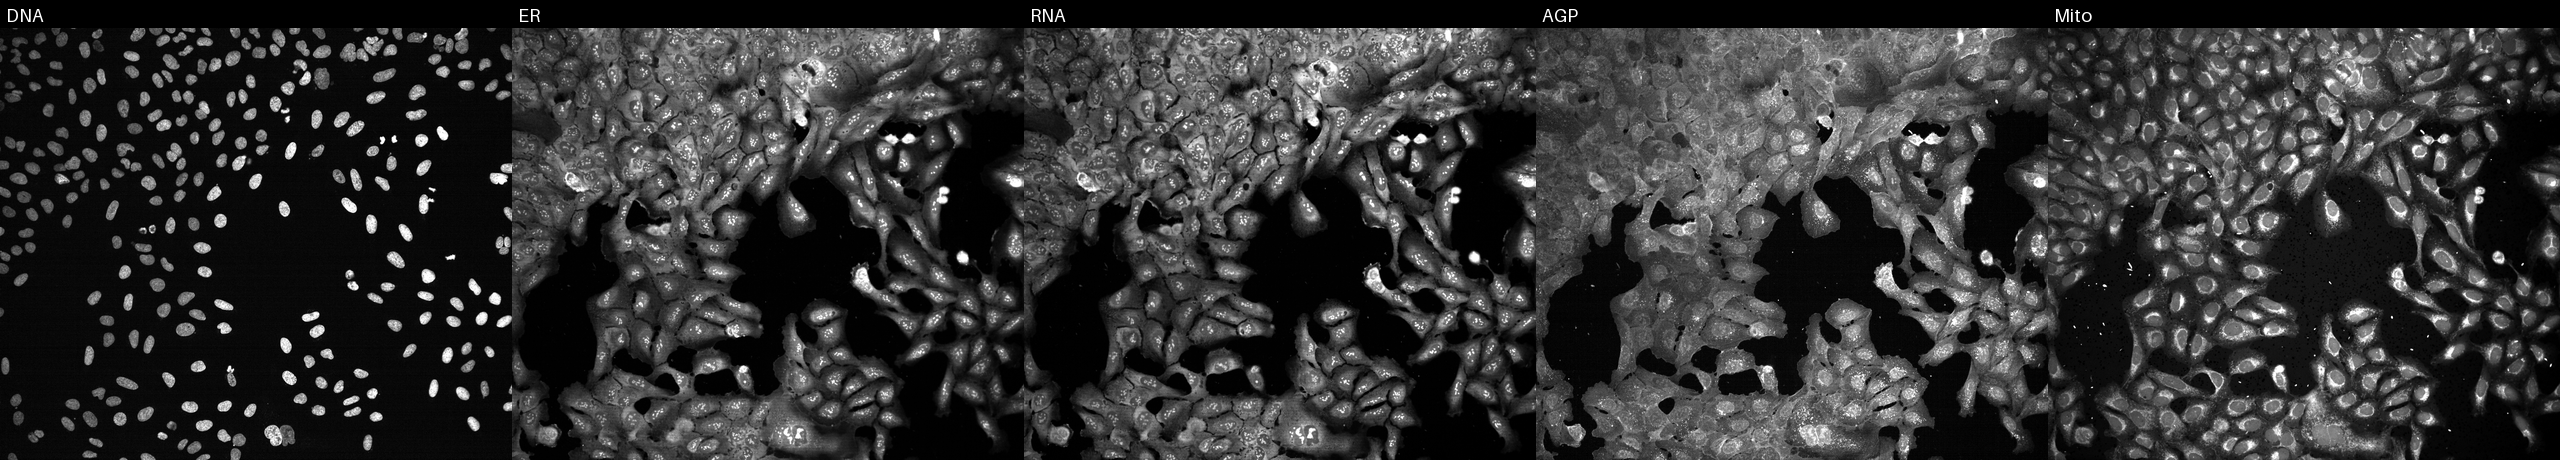
U2OS cells, Cell Painting assay, with AGBL2 knocked out by CRISPR (JUMP id JCP2022_800301). Channels (left→right): DNA (nuclei); ER (endoplasmic reticulum); RNA (nucleoli and cytoplasmic RNA); AGP (actin cytoskeleton, Golgi, and plasma membrane); Mito (mitochondria). Each panel is percentile-stretched 16-bit fluorescence. Source 13, plate CP-CC9-R5-01, well C03.